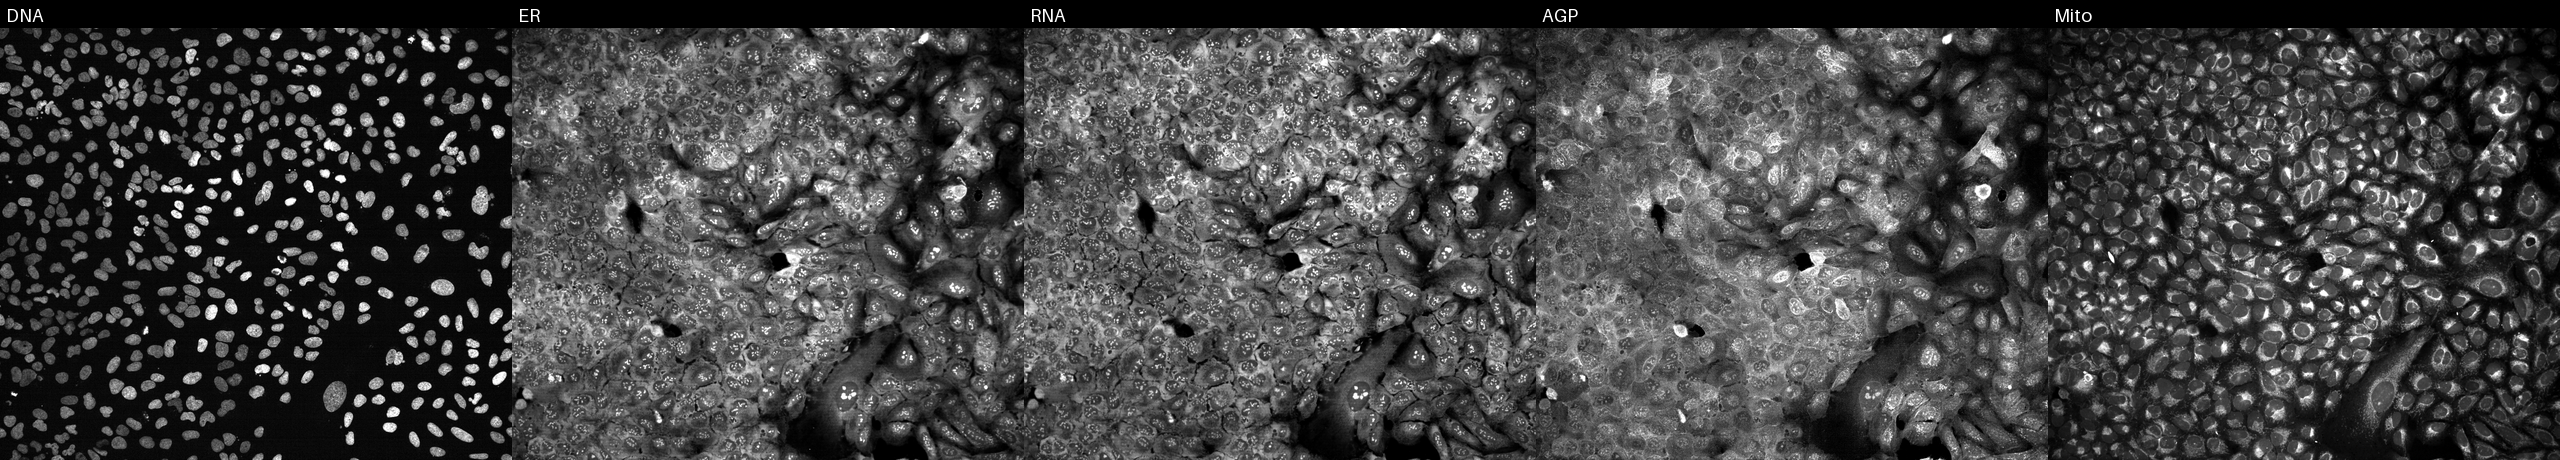
JUMP Cell Painting — CRISPR plate. U2OS cells CRISPR-edited to disrupt GADD45A (JUMP id JCP2022_802571). Panels show, left to right, DNA, ER, RNA, AGP, and Mito.